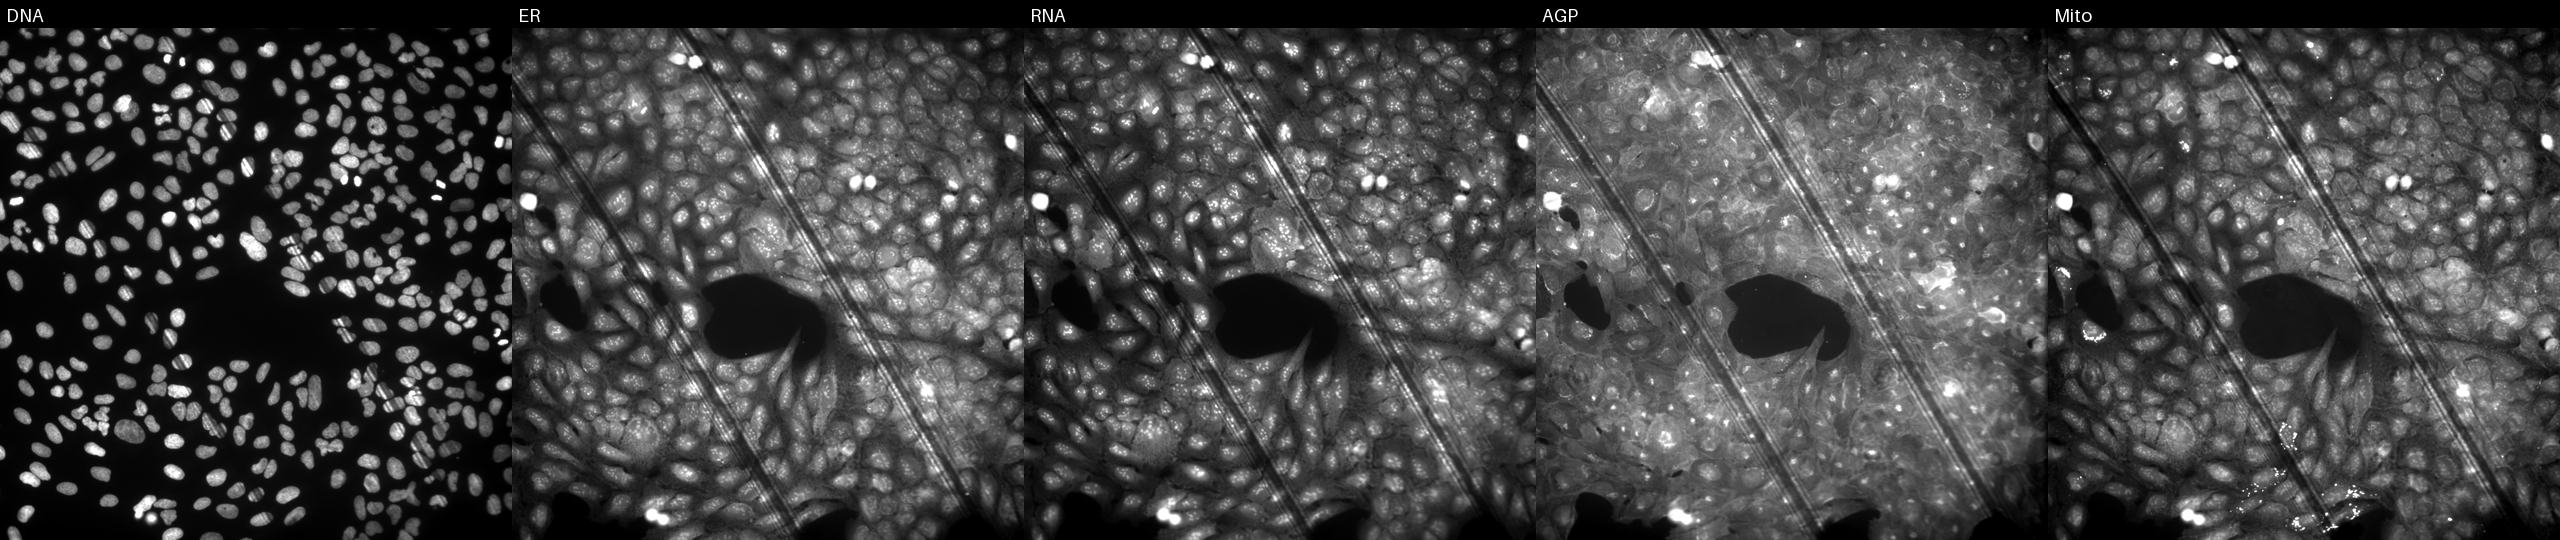
JUMP Cell Painting — COMPOUND plate. U2OS cells perturbed with a small-molecule compound (InChIKey GYOHIZFBRXNBJM-UHFFFAOYSA-N). From left to right: DNA (nuclei); ER (endoplasmic reticulum); RNA (nucleoli and cytoplasmic RNA); AGP (actin cytoskeleton, Golgi, and plasma membrane); Mito (mitochondria).